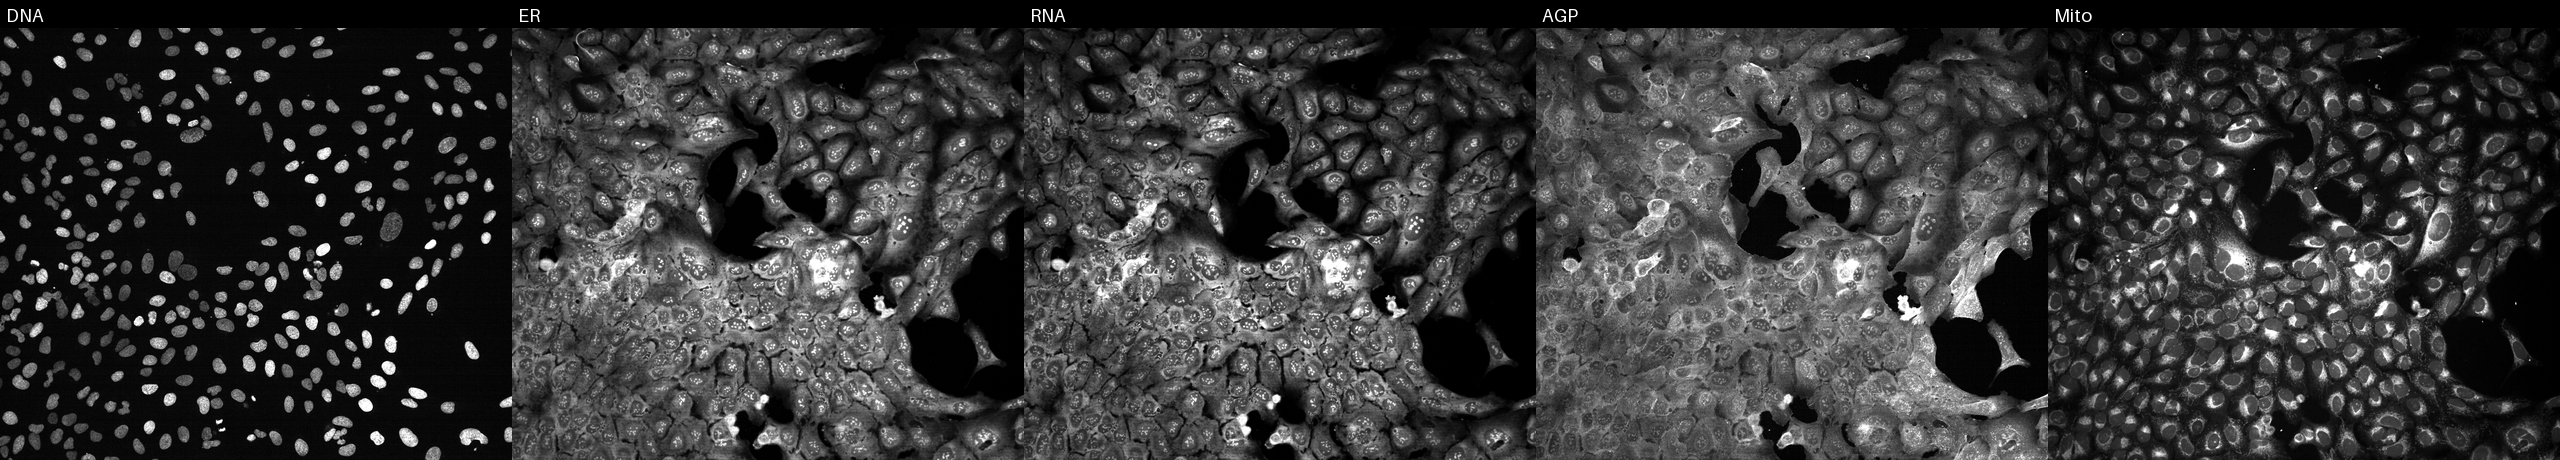
High-content fluorescence microscopy (Cell Painting). Cell line: U2OS. Perturbation: following CRISPR knockout of AIFM2 (JUMP id JCP2022_800334). The five panels, left to right, show DNA, ER, RNA, AGP, and Mito. Source 13, plate CP-CC9-R3-02, well G05.